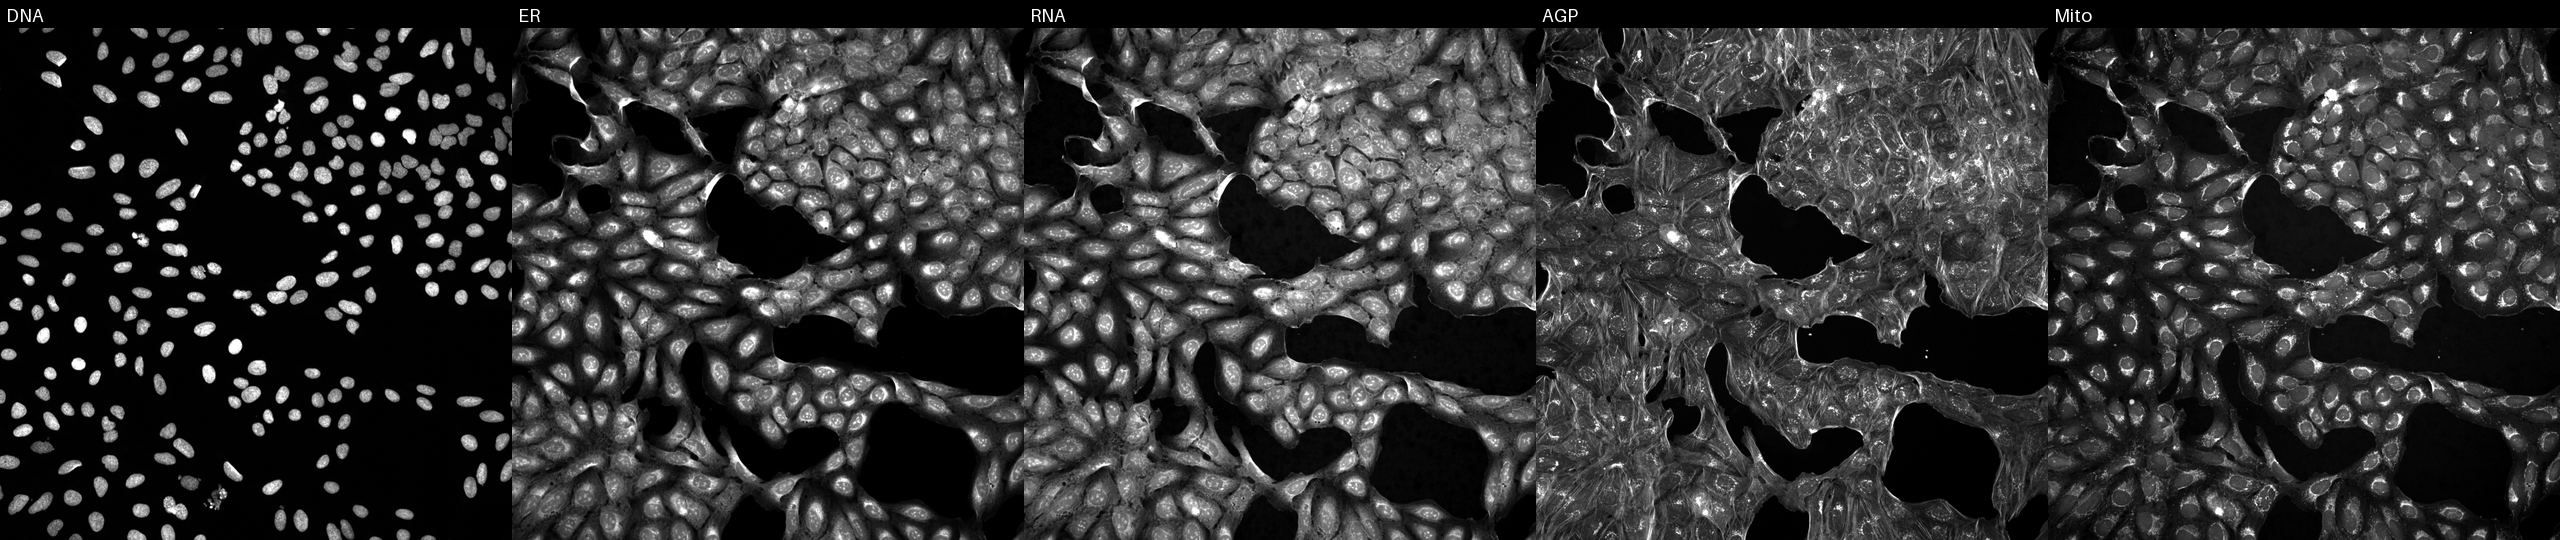
JUMP Cell Painting — TARGET2 plate. U2OS cells exposed to a small-molecule compound [SMILES: CCC(C)C1NC(=O)C(Cc2ccc(O)cc2)NC(=O)C(N)CSSCC(C(=O)N2CCCC2C(=O)NC(CC(C)C)C(=O)NCC(N)=O)NC(=O)C(CC(N)=O)NC(=O)C(CCC(N)=O)NC1=O]. The five panels, left to right, show DNA, ER, RNA, AGP, and Mito. Source 5, plate ACPJUM032, well D21.